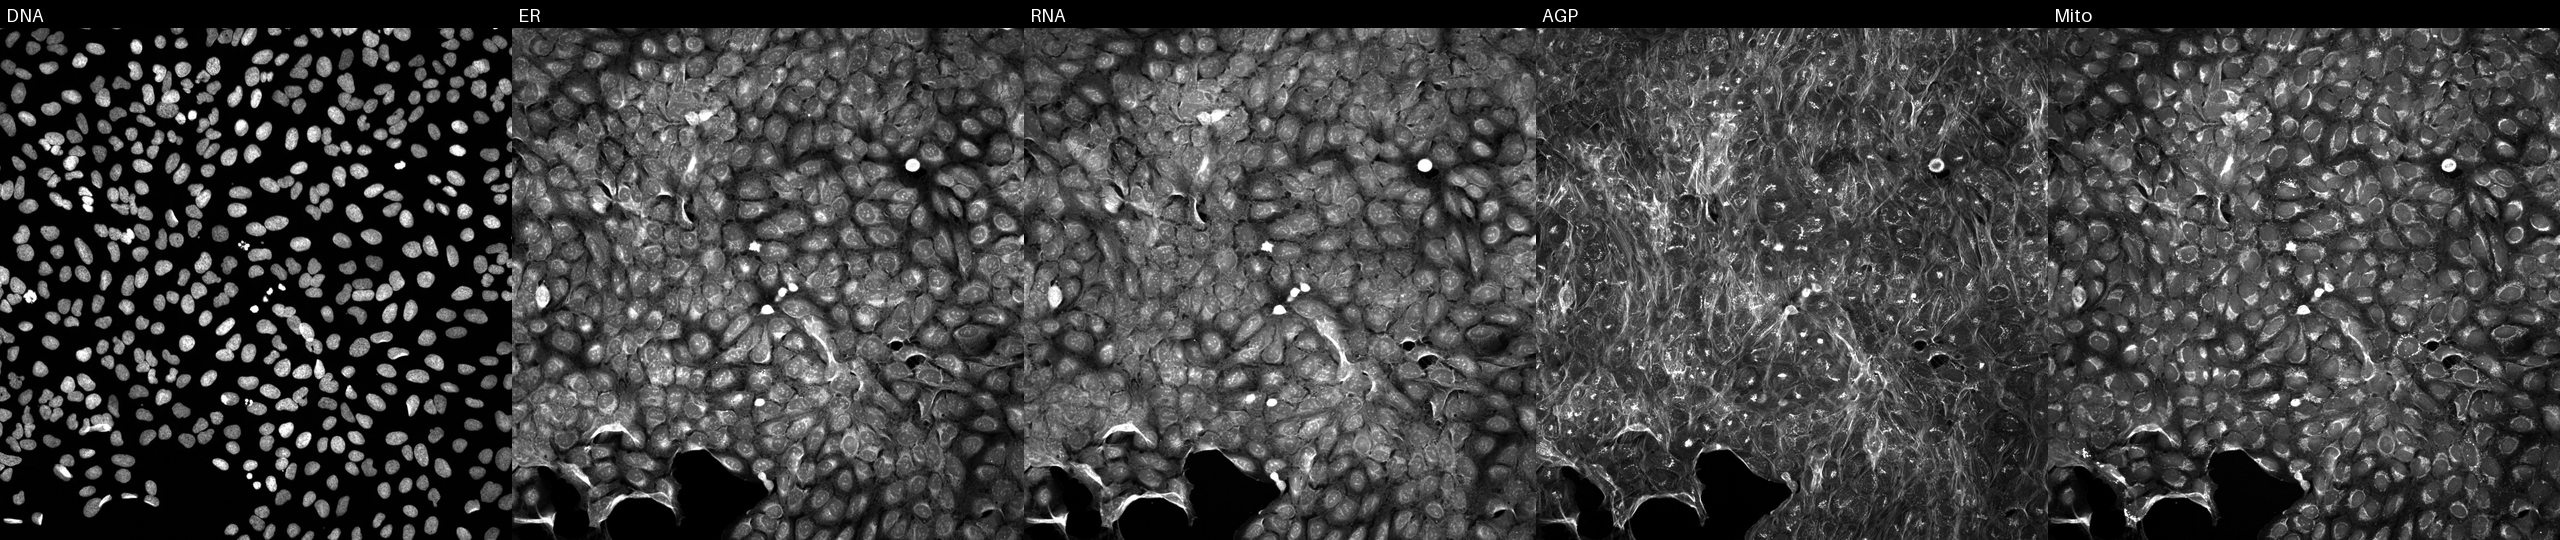
Five-channel Cell Painting image of U2OS cells exposed to a small-molecule compound (InChIKey HSUGRBWQSSZJOP-UHFFFAOYSA-N). Panels show, left to right, DNA (nuclei); ER (endoplasmic reticulum); RNA (nucleoli and cytoplasmic RNA); AGP (actin cytoskeleton, Golgi, and plasma membrane); Mito (mitochondria).